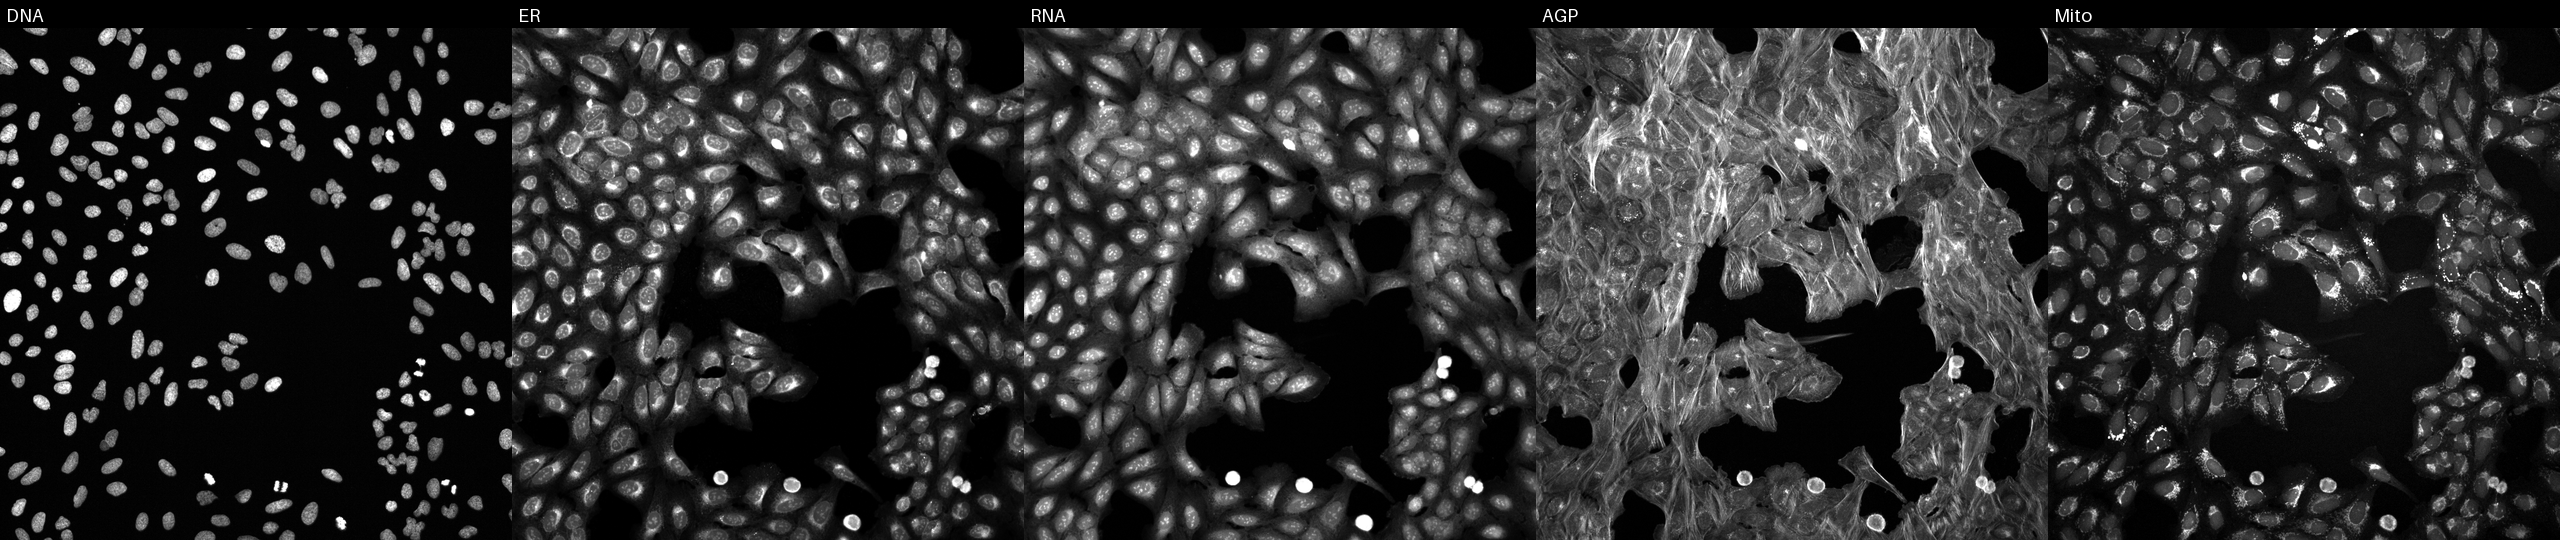
This image strip shows the five Cell Painting channels for a single field of U2OS cells treated with a small-molecule compound (InChIKey YMEMDOOLJJYSIZ-UHFFFAOYSA-N) [SMILES: Cc1ccc(C(C)NC(=O)c2cccc(Oc3cc(-c4ccccc4)ncn3)c2)cc1] (JUMP id JCP2022_109354). From left to right: Hoechst 33342, concanavalin A, SYTO 14, phalloidin and WGA, MitoTracker.